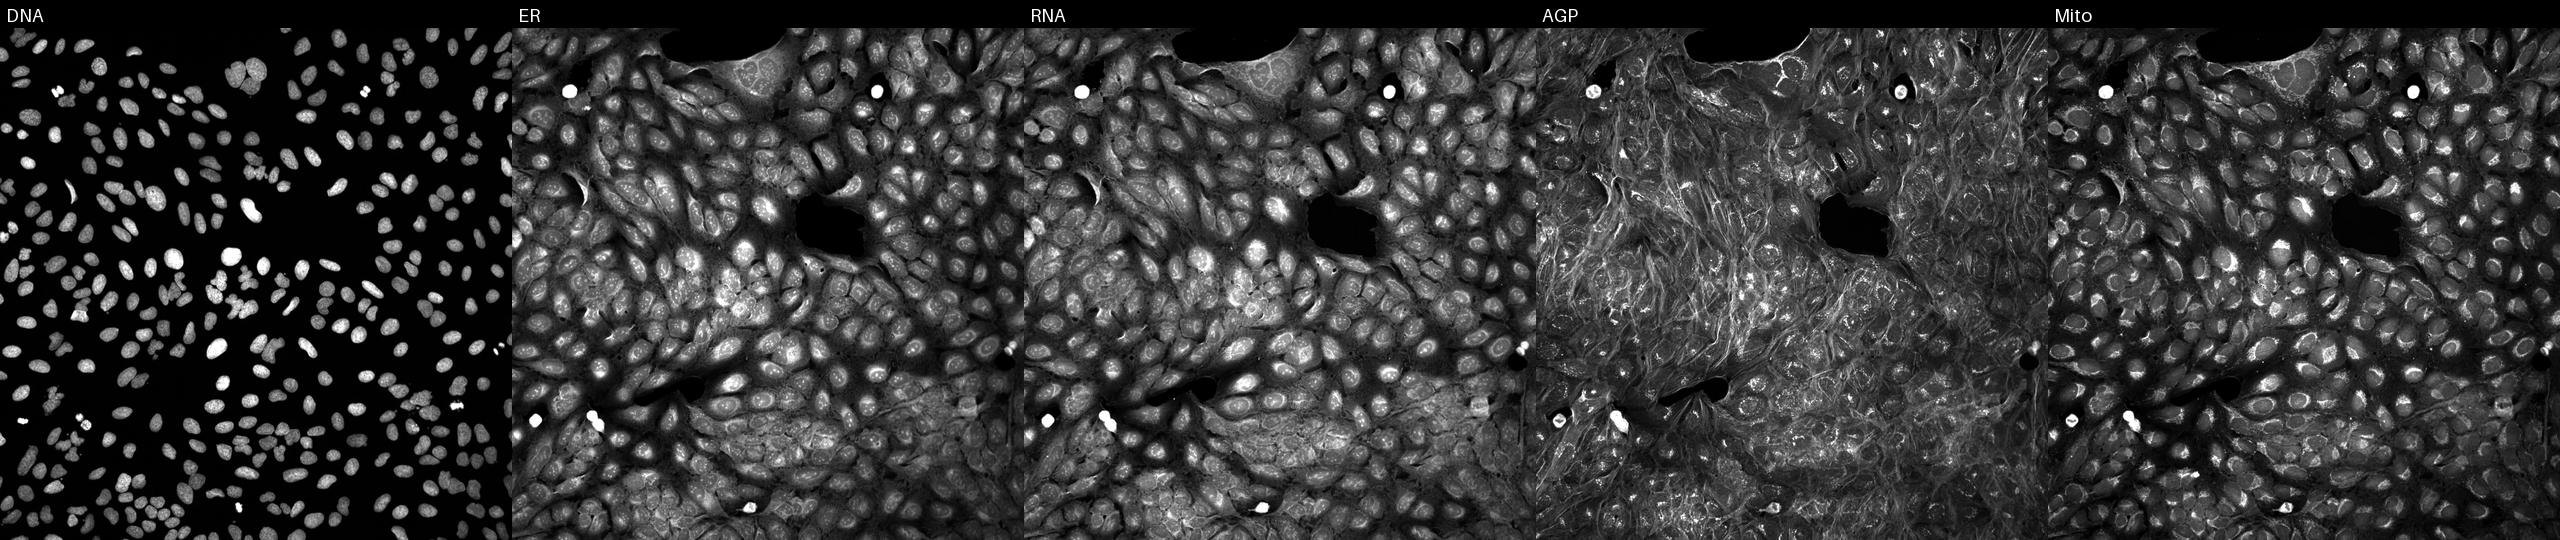
This image strip shows the five Cell Painting channels for a single field of U2OS cells treated with a small-molecule compound (InChIKey UOHVSJVDKDGMAA-UHFFFAOYSA-N) (JUMP id JCP2022_090484). Panels show, left to right, DNA, ER, RNA, AGP, and Mito. Source 5, plate APTJUM105, well F21.